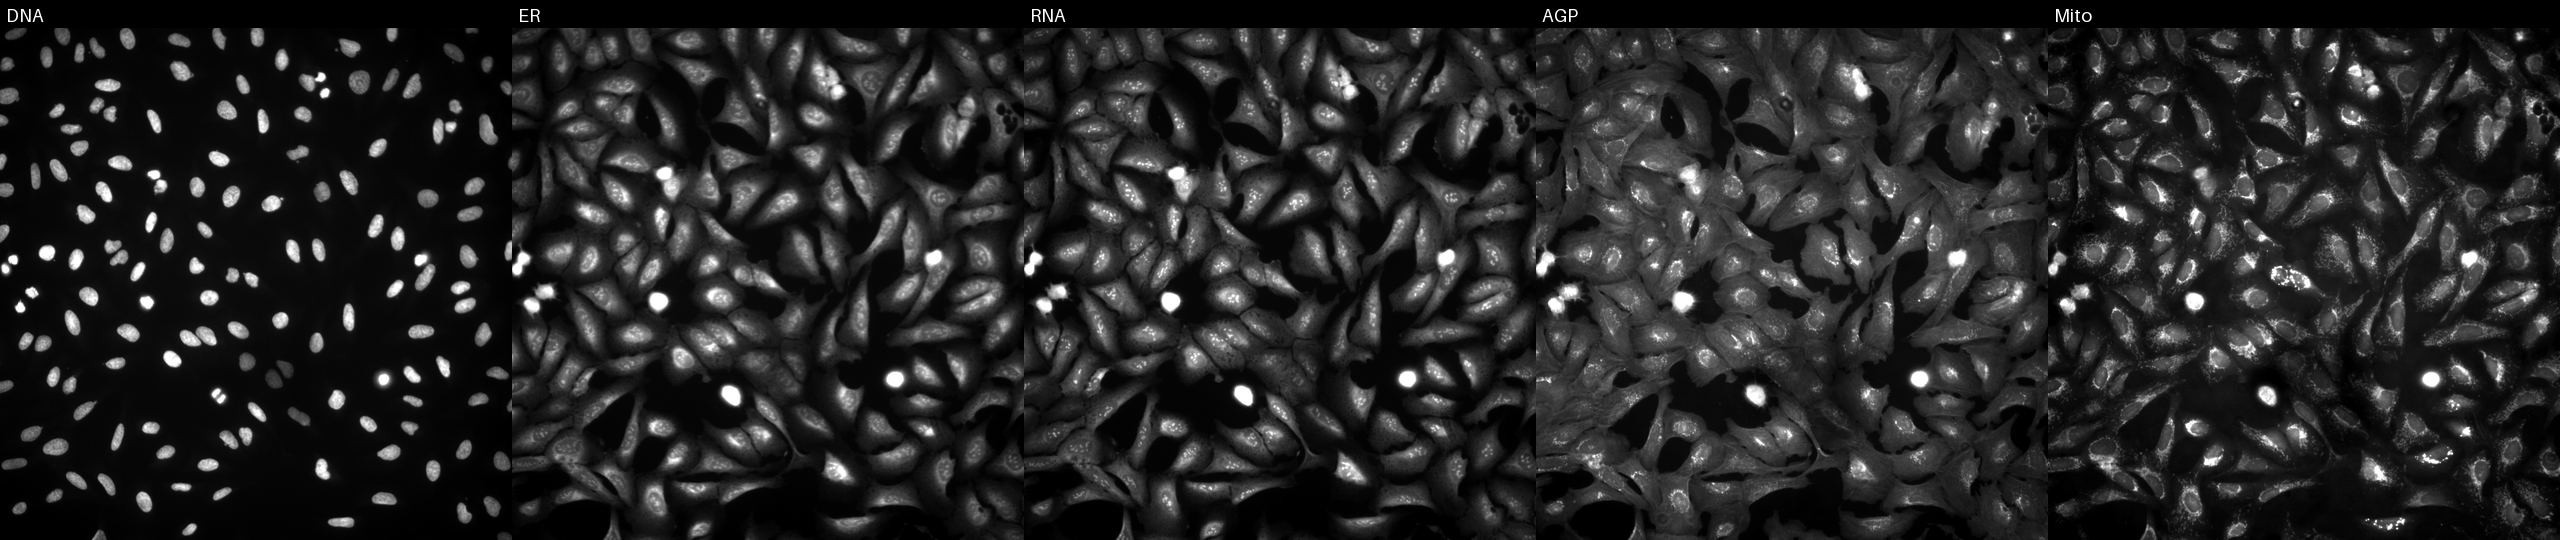
Five-channel Cell Painting image of U2OS cells transduced with an ORF construct for FAM126A (JUMP id JCP2022_904133). Panels show, left to right, DNA, ER, RNA, AGP, and Mito.